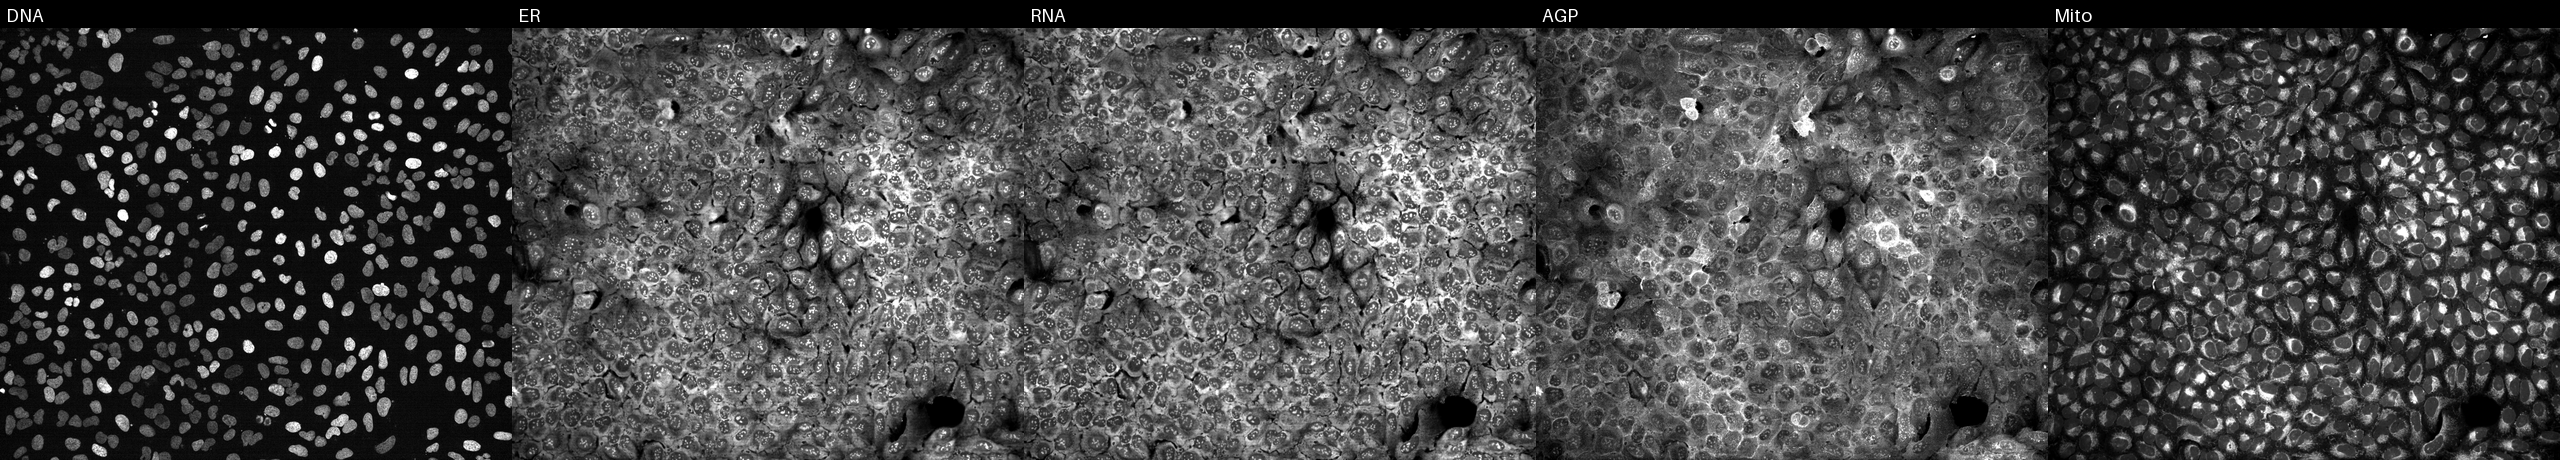
JUMP Cell Painting — CRISPR plate. U2OS cells with NNT knocked out by CRISPR. Channels (left→right): DNA (nuclei); ER (endoplasmic reticulum); RNA (nucleoli and cytoplasmic RNA); AGP (actin cytoskeleton, Golgi, and plasma membrane); Mito (mitochondria).